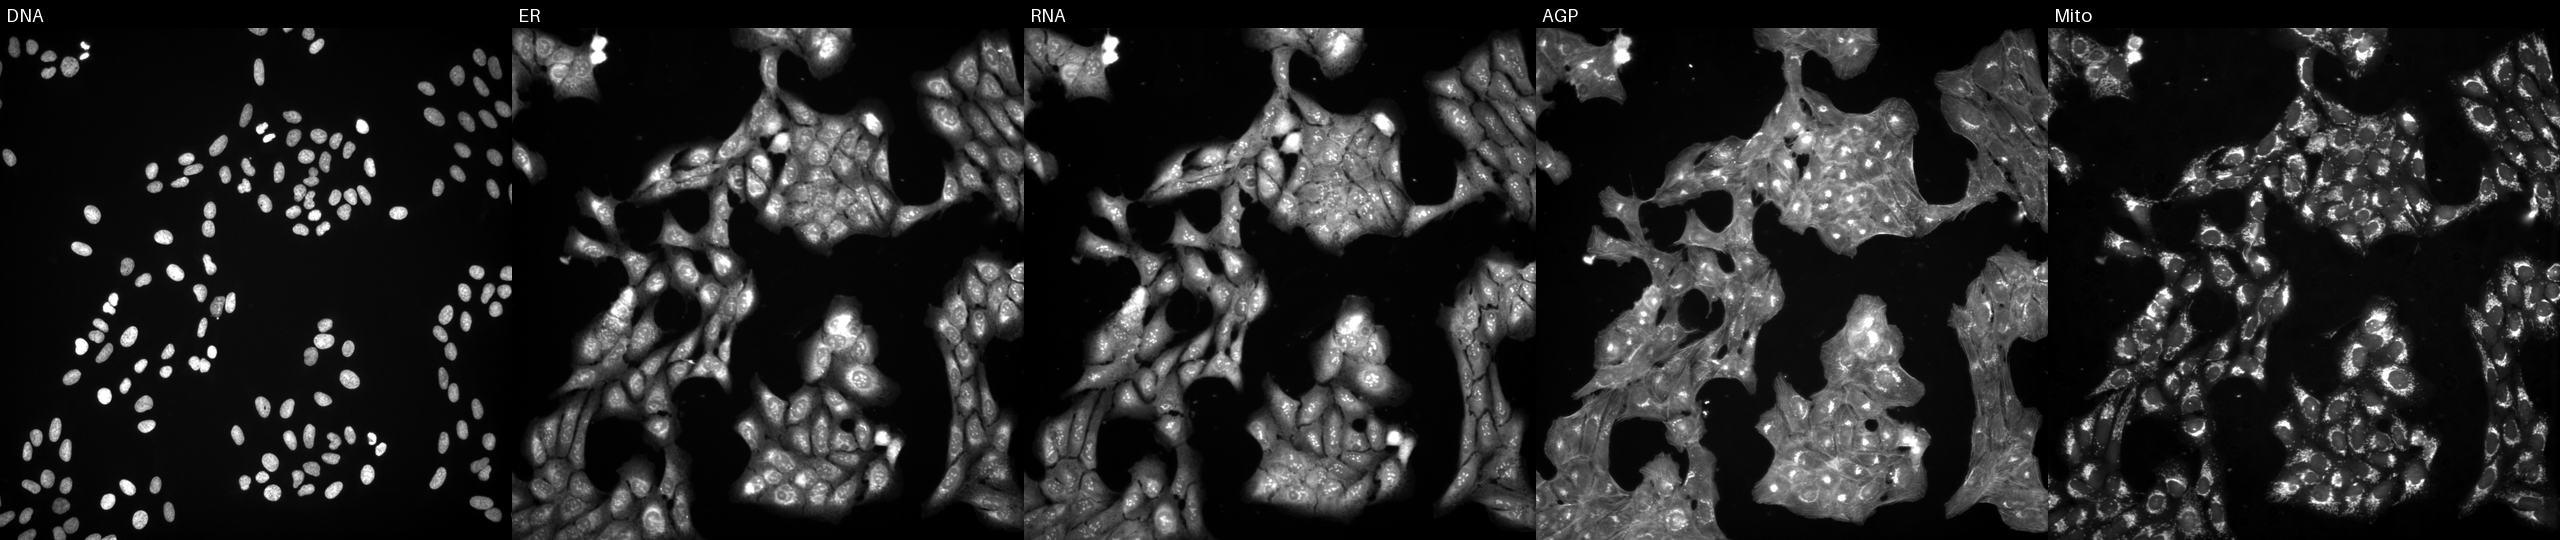
JUMP Cell Painting — COMPOUND plate. U2OS cells treated with a small-molecule compound (InChIKey PZLNJDMRGZJIDY-UHFFFAOYSA-N). Panels show, left to right, Hoechst 33342, concanavalin A, SYTO 14, phalloidin and WGA, MitoTracker. Source 3, plate BR5867b3, well M09.